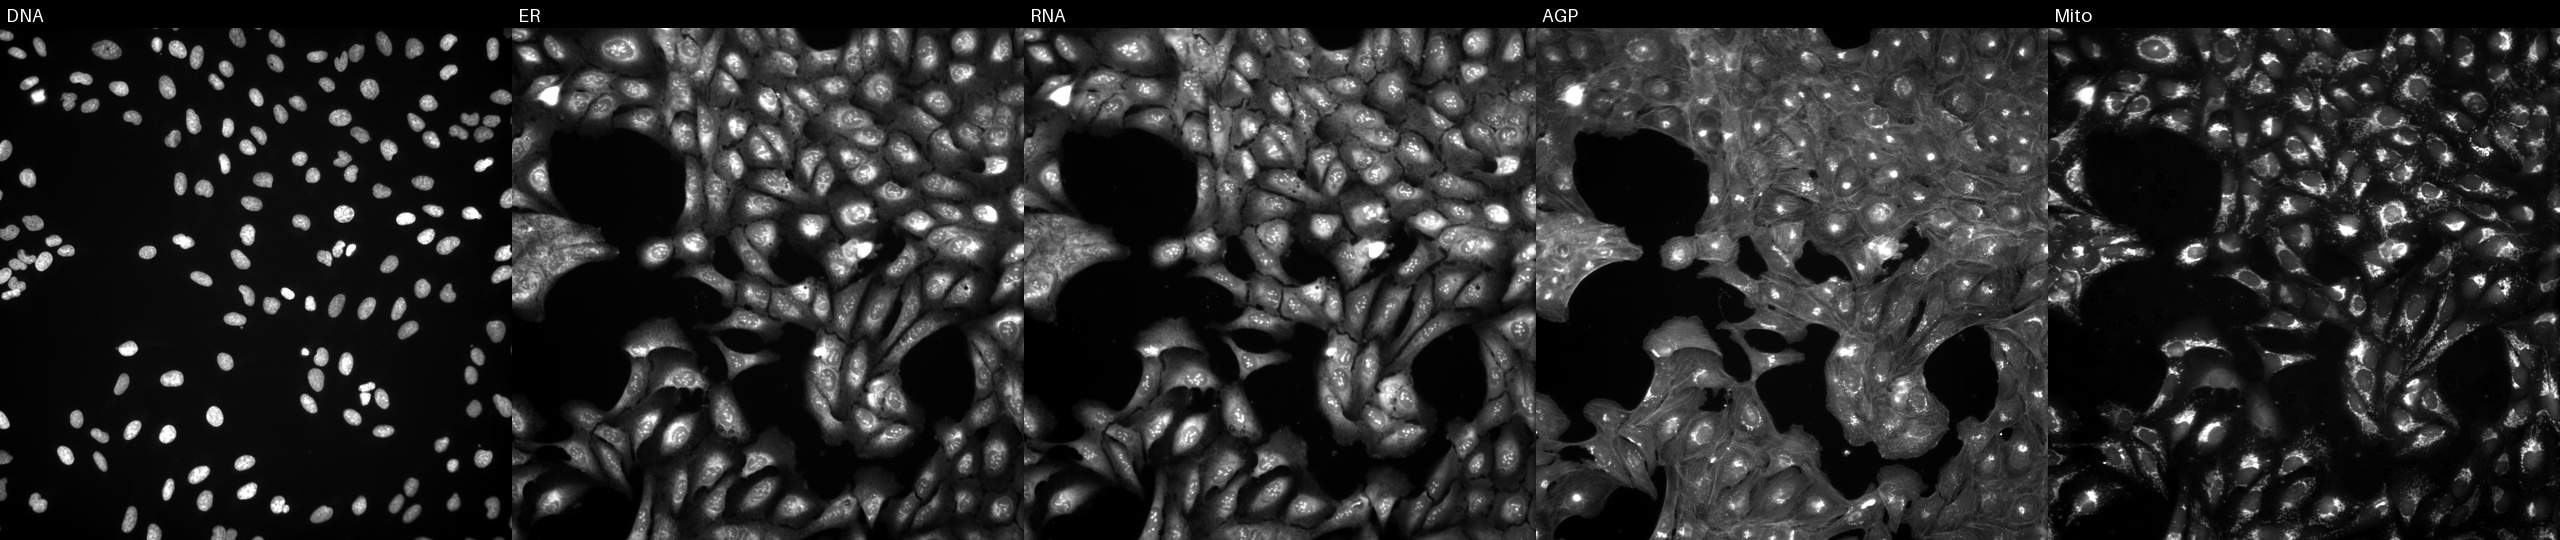
Five-channel Cell Painting image of U2OS cells treated with a small-molecule compound (InChIKey CAOWNCTTWGSKDO-UHFFFAOYSA-N). The five panels, left to right, show DNA, ER, RNA, AGP, and Mito. Source 3, plate JCPQC052, well K05.